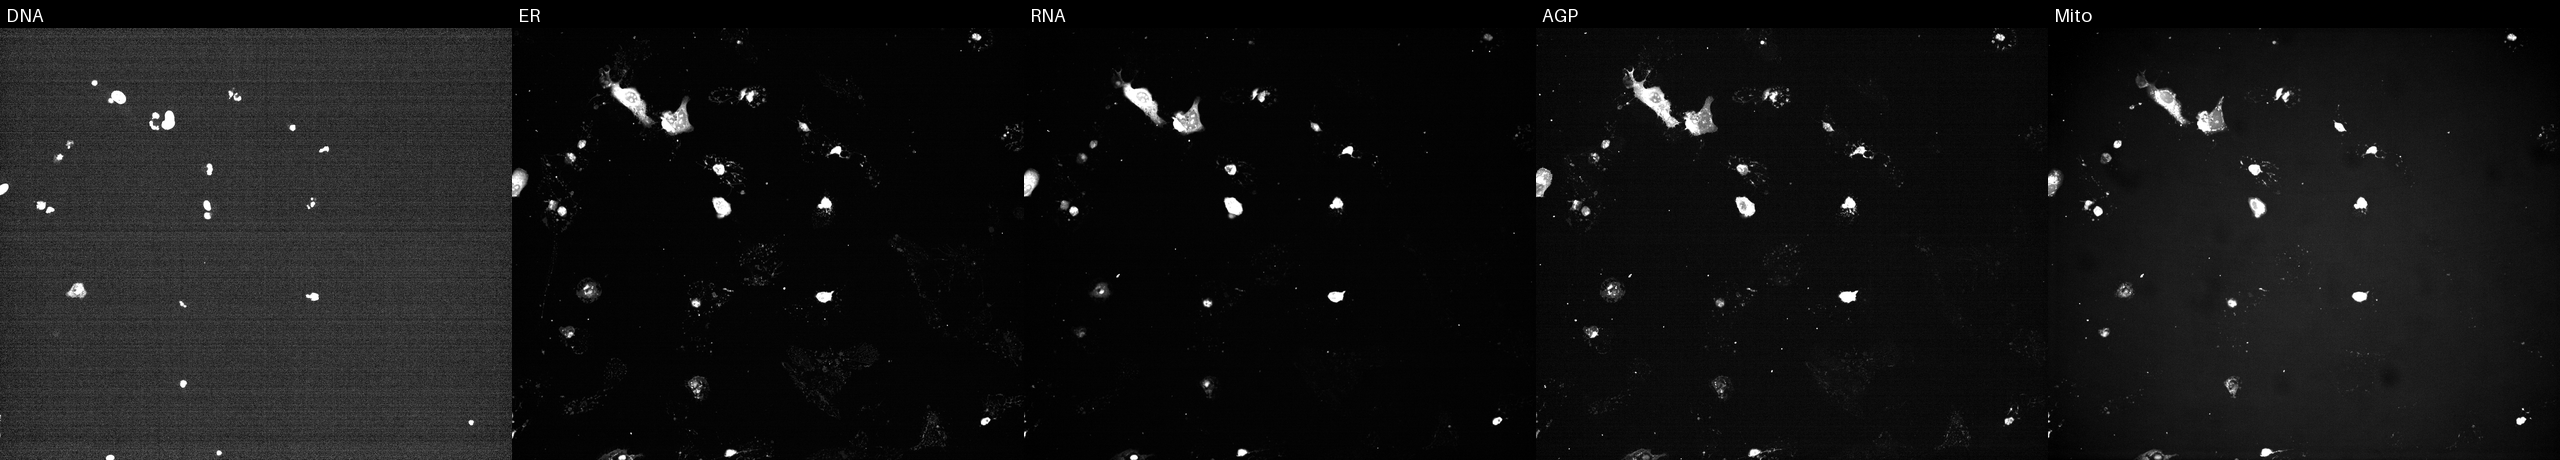
High-content fluorescence microscopy (Cell Painting). Cell line: U2OS. Perturbation: perturbed with a small-molecule compound (InChIKey BBDGBGOVJPEFBT-UHFFFAOYSA-N) (JUMP id JCP2022_005163). Channels (left→right): DNA, ER, RNA, AGP, and Mito. Source 7, plate CP3-SC1-25, well I01.